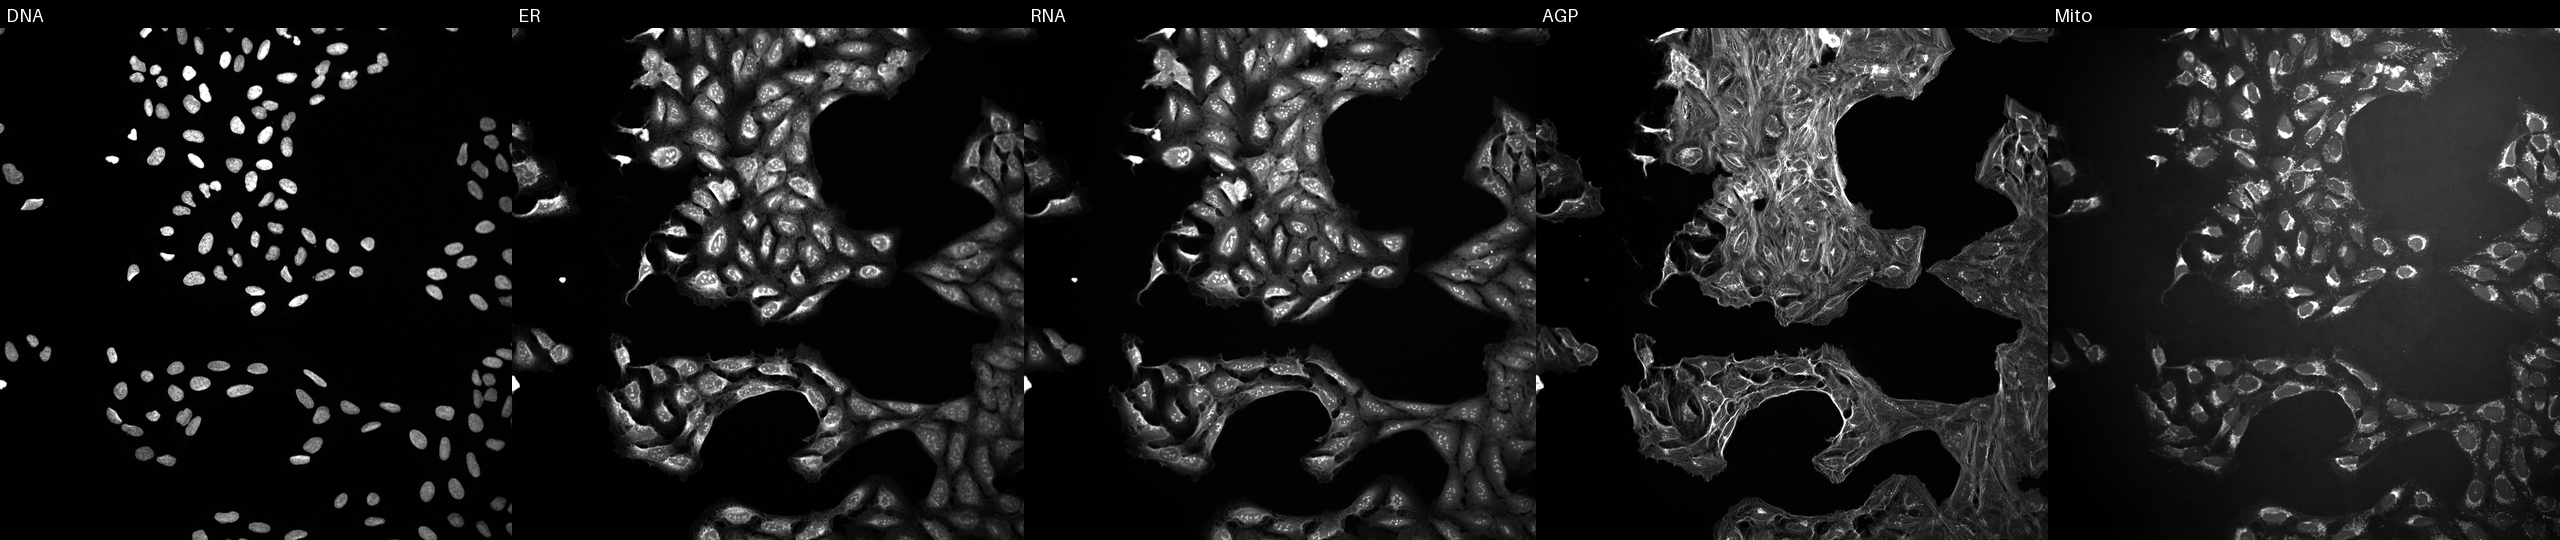
Channels (left→right): DNA, ER, RNA, AGP, and Mito. U2OS osteosarcoma cells treated with DMSO vehicle only (negative control). Cell Painting assay, JUMP-CP dataset. Source 10, plate Dest210727-153003, well D22.